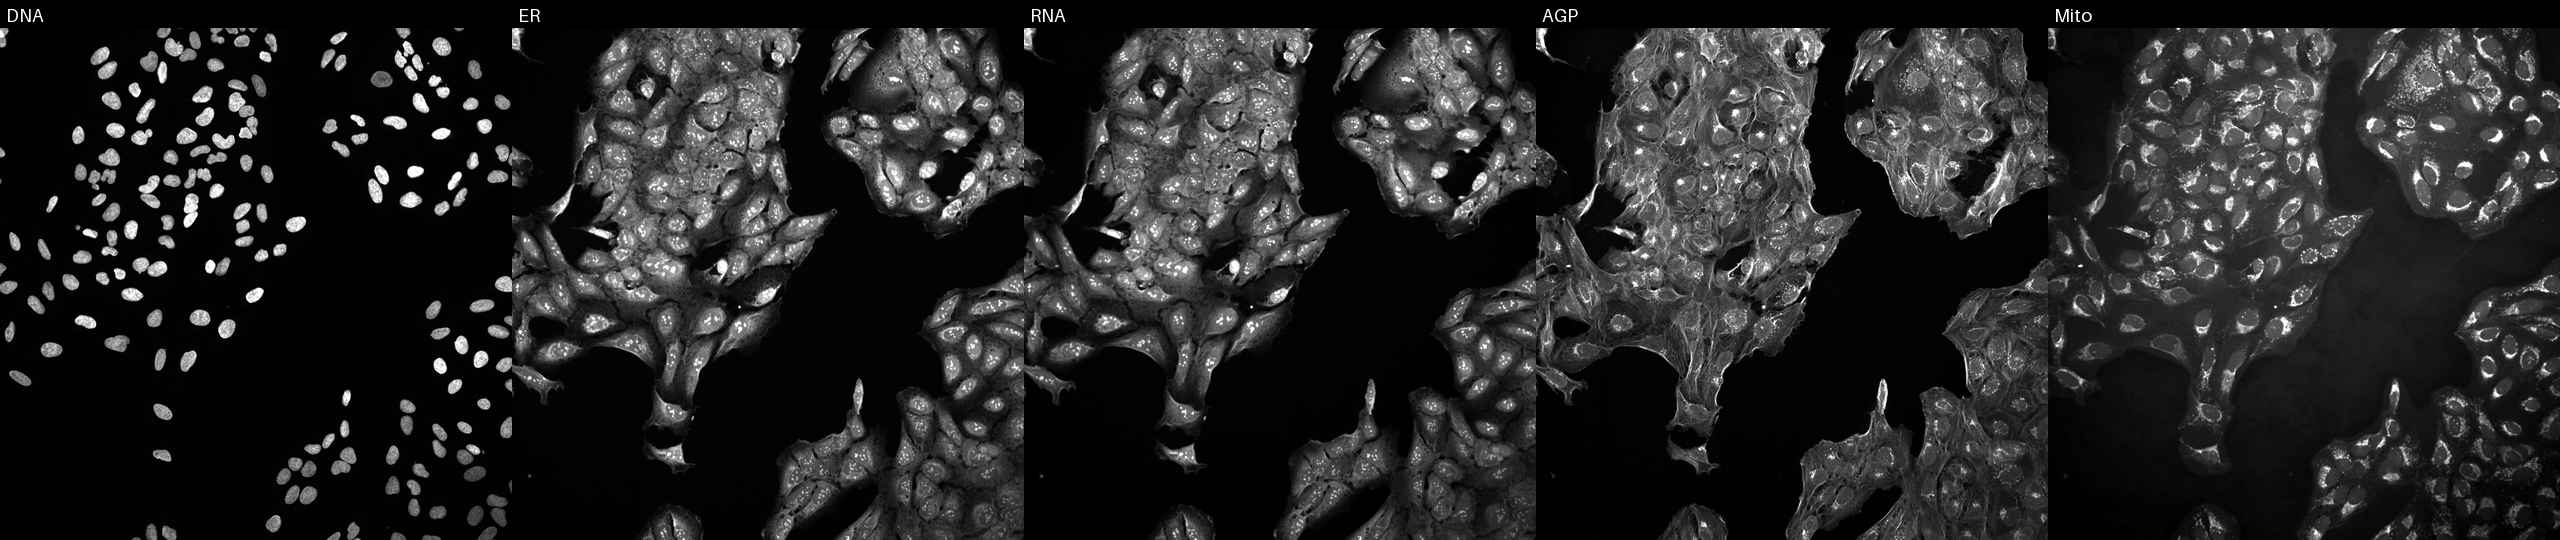
This image strip shows the five Cell Painting channels for a single field of U2OS cells untreated (empty-well control). Panels show, left to right, DNA, ER, RNA, AGP, and Mito.